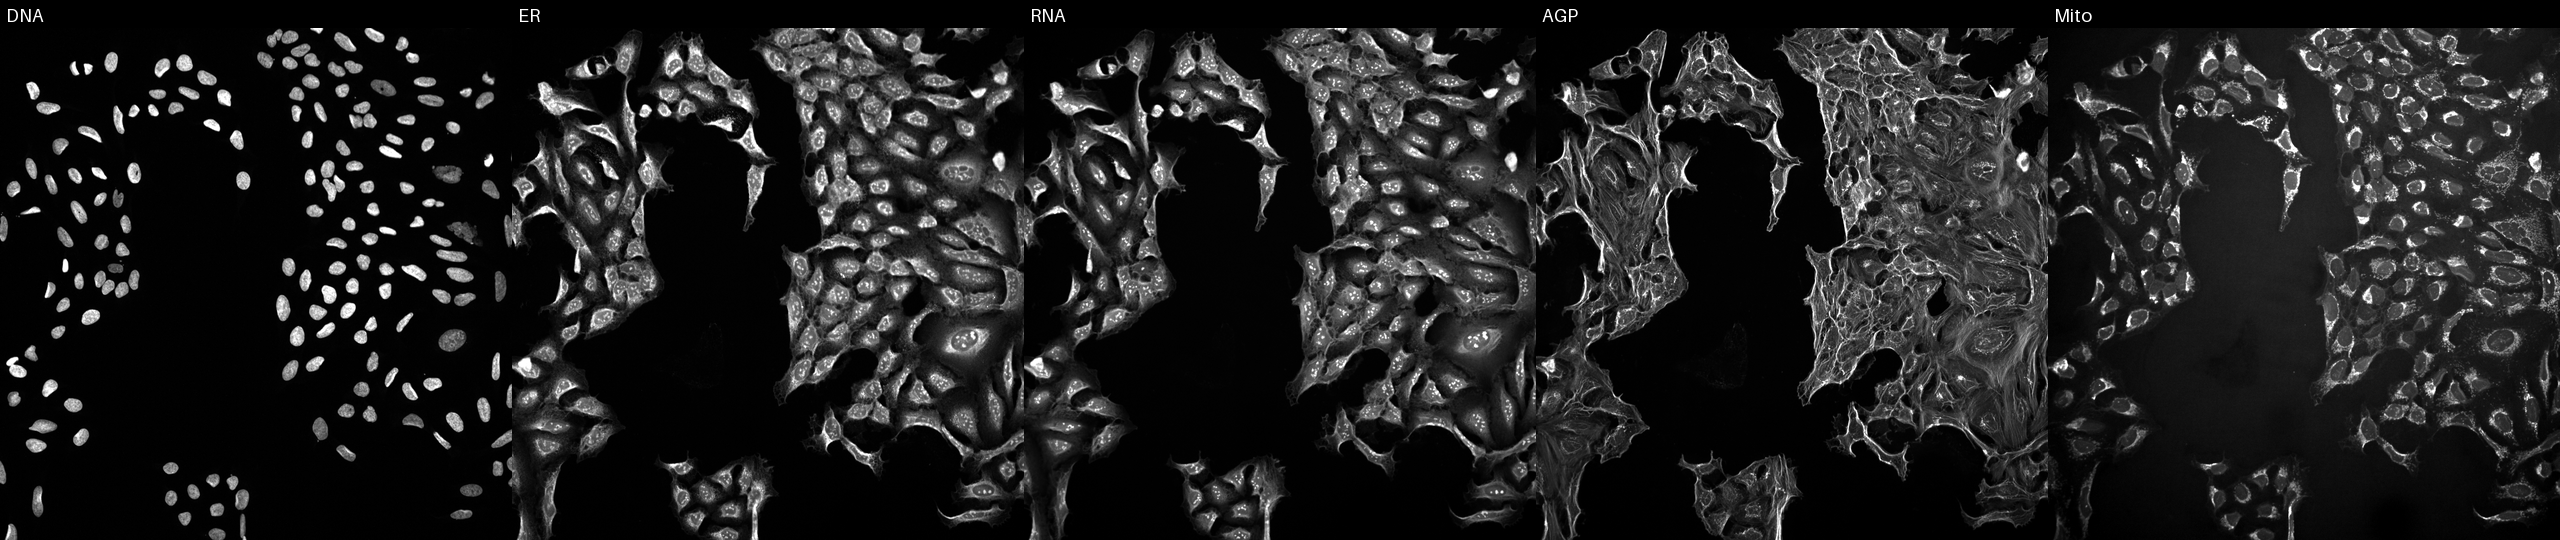
Five-channel Cell Painting image of U2OS cells exposed to DMSO alone as a negative control (JUMP id JCP2022_033924). The five panels, left to right, show DNA, ER, RNA, AGP, and Mito. Source 10, plate Dest210726-160150, well P24.